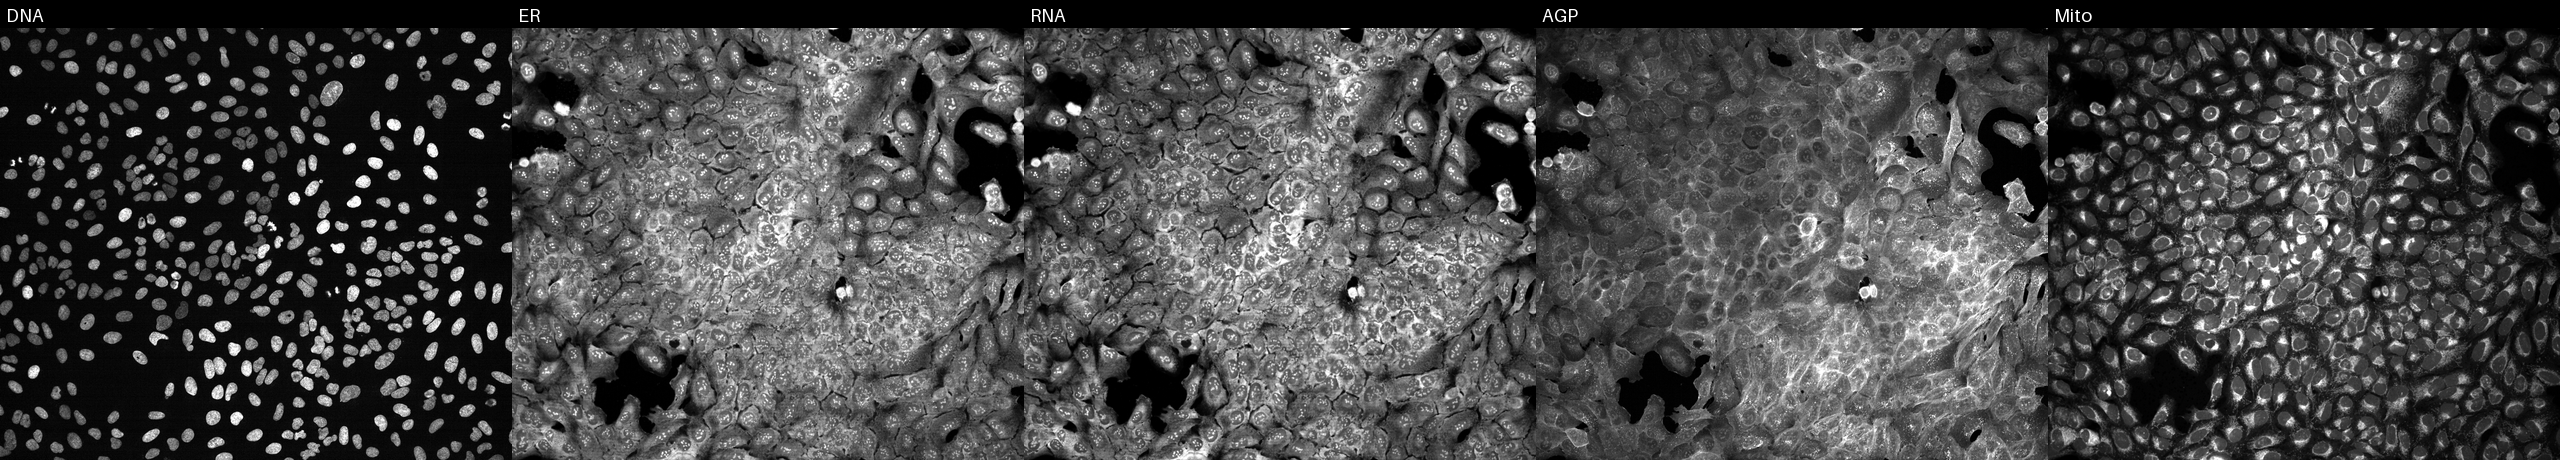
Channels (left→right): Hoechst 33342, concanavalin A, SYTO 14, phalloidin and WGA, MitoTracker. U2OS osteosarcoma cells with a non-targeting CRISPR guide (negative control) (JUMP id JCP2022_800002). Cell Painting assay, JUMP-CP dataset. Source 13, plate CP-CC9-R6-19, well C23.